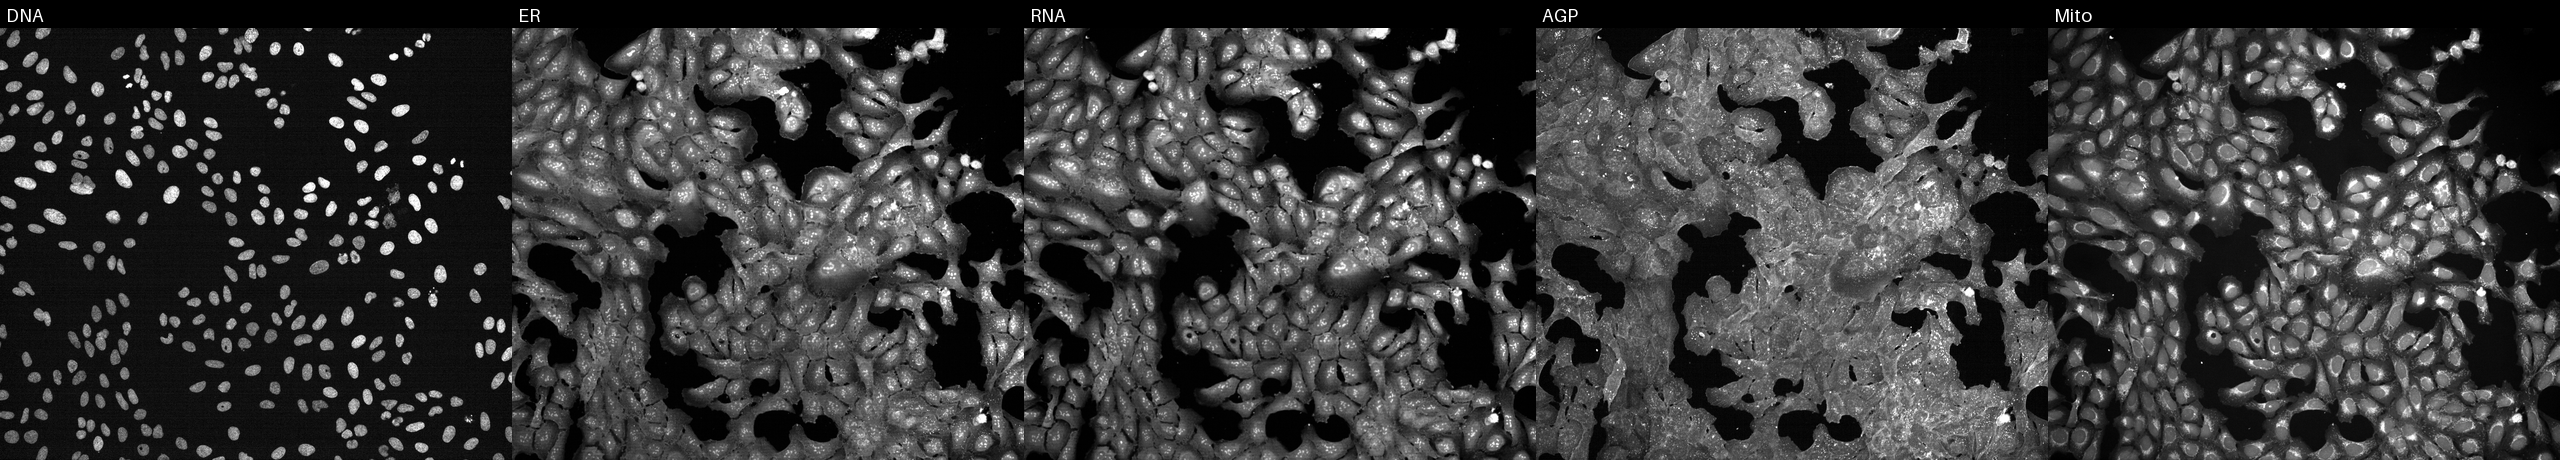
U2OS cells, Cell Painting assay, exposed to the positive-control compound aloxistatin (JUMP id JCP2022_085227). Panels show, left to right, DNA (nuclei); ER (endoplasmic reticulum); RNA (nucleoli and cytoplasmic RNA); AGP (actin cytoskeleton, Golgi, and plasma membrane); Mito (mitochondria). Each panel is percentile-stretched 16-bit fluorescence. Source 7, plate CP2-SC1-25, well F06.